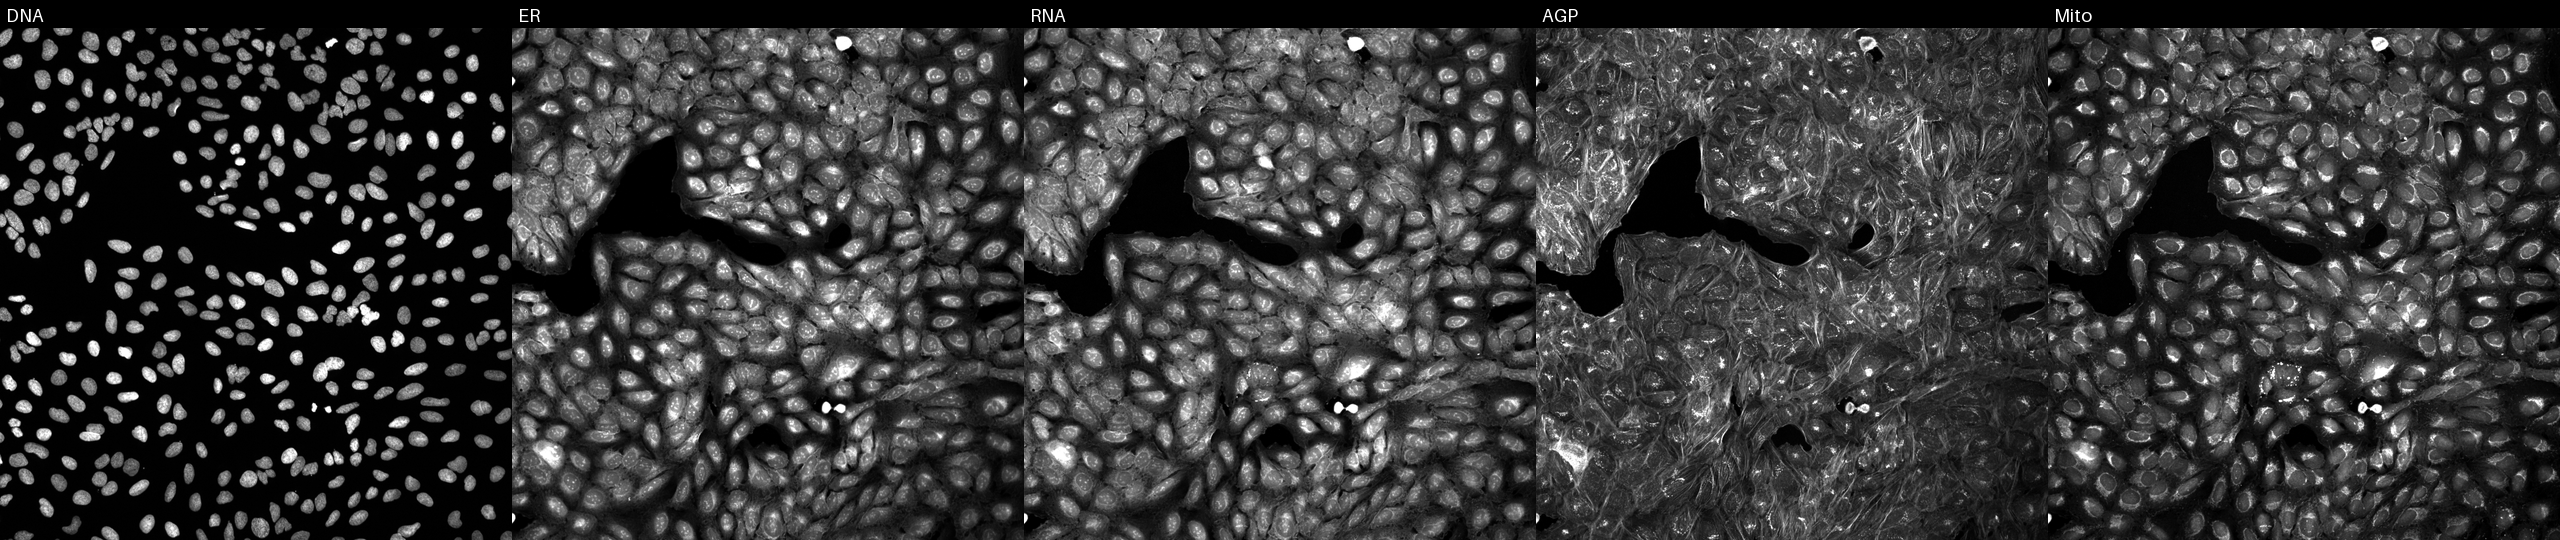
Five-channel Cell Painting image of U2OS cells treated with a small-molecule compound (InChIKey NAVJDTMMKUIRHM-UHFFFAOYSA-N) [SMILES: COCc1ncc(C)n1CCNC(=O)CN1CCCCCC1]. Channels (left→right): DNA, ER, RNA, AGP, and Mito.